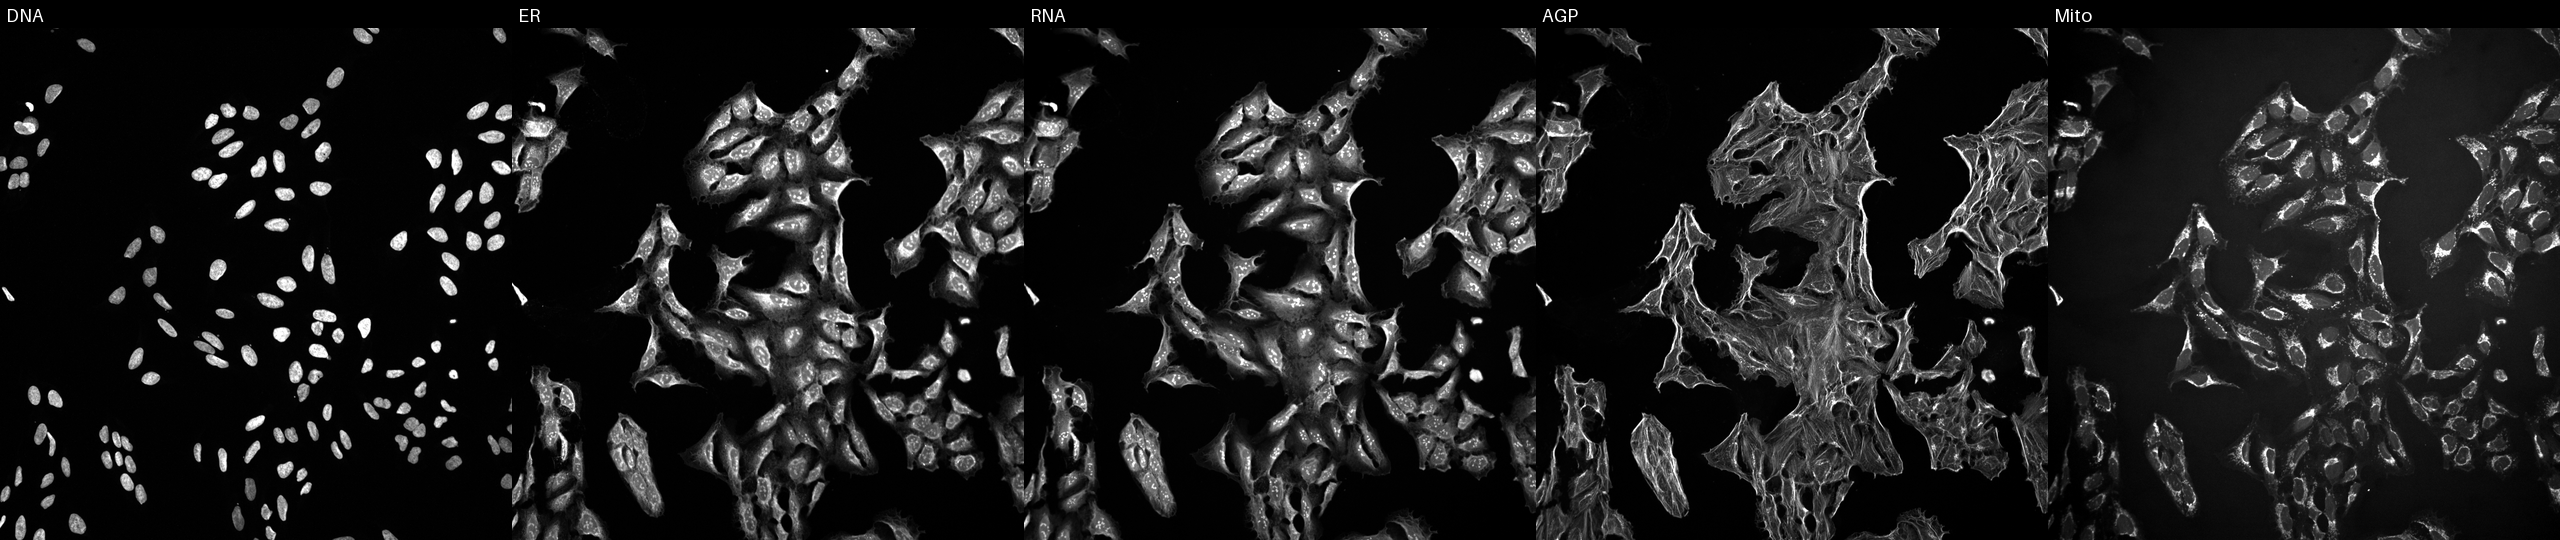
Five-channel Cell Painting image of U2OS cells exposed to DMSO alone as a negative control. From left to right: DNA (nuclei); ER (endoplasmic reticulum); RNA (nucleoli and cytoplasmic RNA); AGP (actin cytoskeleton, Golgi, and plasma membrane); Mito (mitochondria).